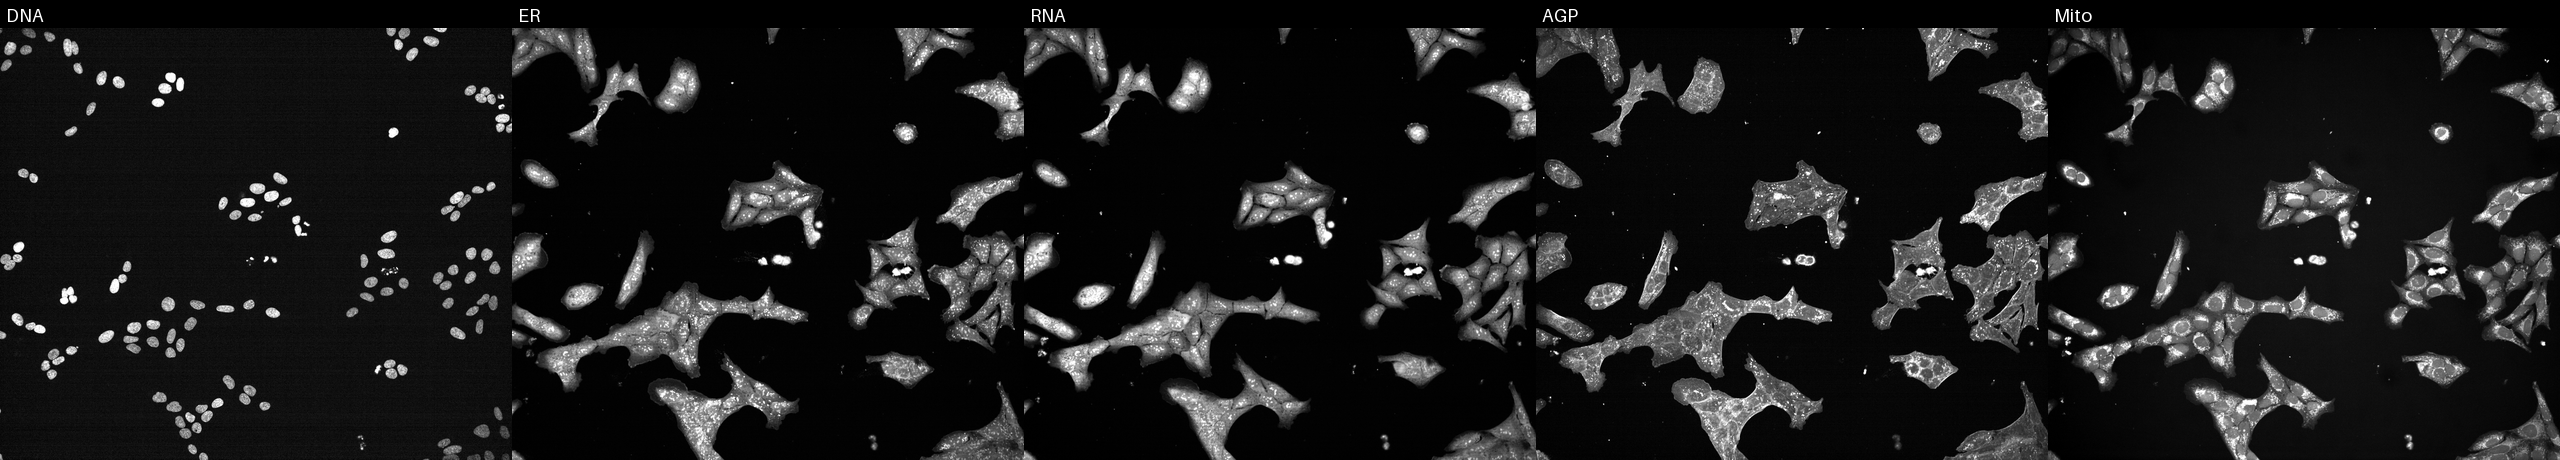
U2OS cells, Cell Painting assay, perturbed with a small-molecule compound (InChIKey AECDBHGVIIRMOI-UHFFFAOYSA-N) [SMILES: N=c1[nH]cnc2c1c(-c1cccc(OCc3ccccc3)c1)cn2C1CC(CN2CCC2)C1]. The five panels, left to right, show DNA, ER, RNA, AGP, and Mito. Each panel is percentile-stretched 16-bit fluorescence.